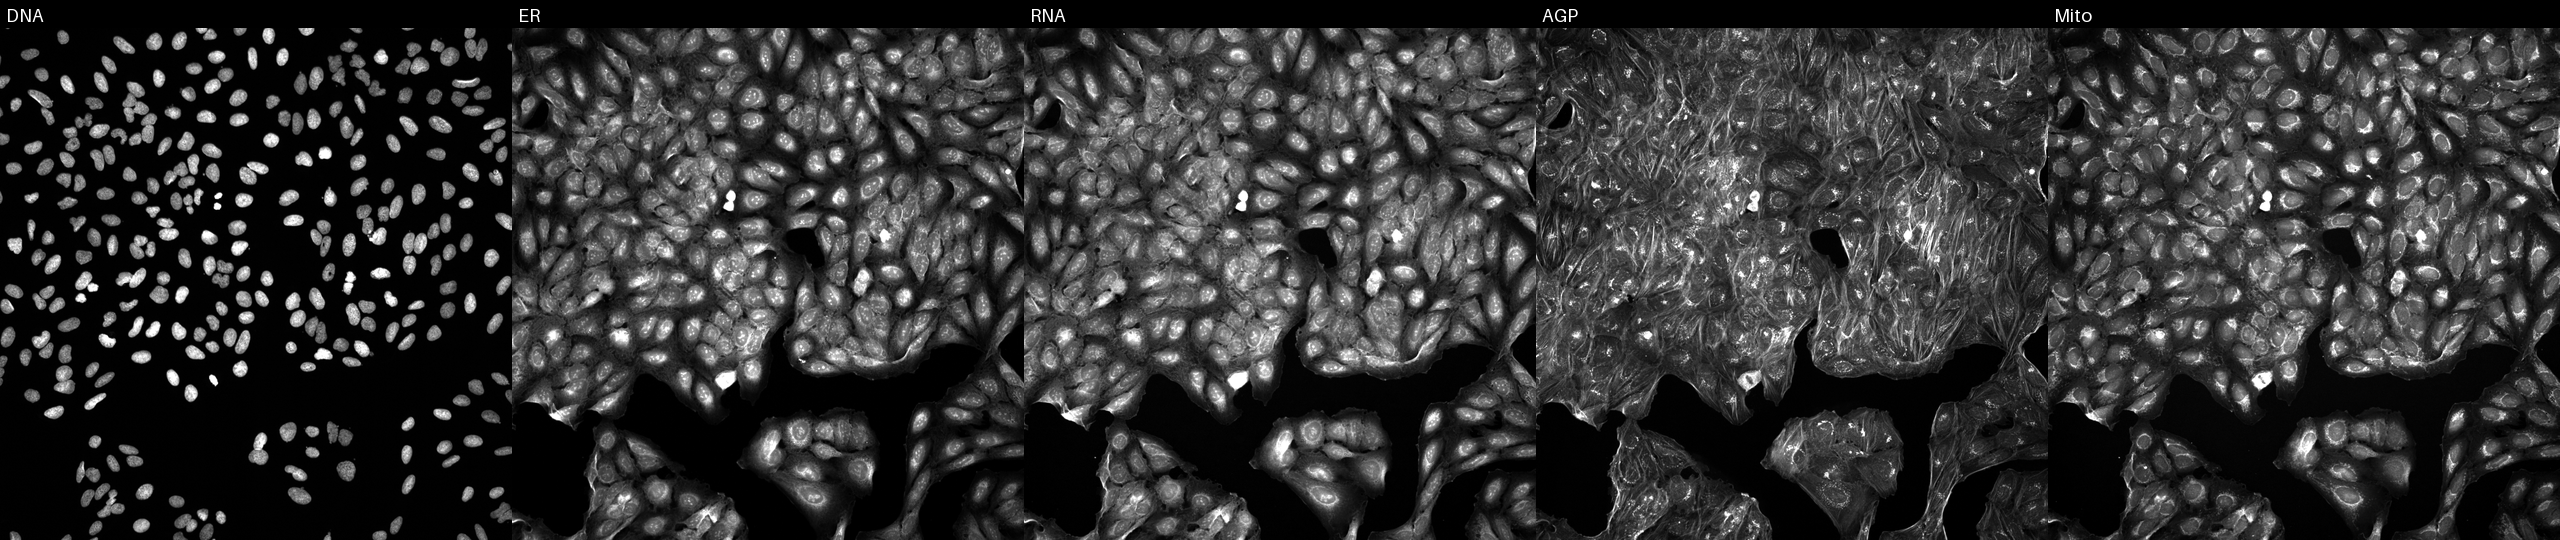
U2OS cells, Cell Painting assay, perturbed with a small-molecule compound (InChIKey UQCFMYCZRANBPL-UHFFFAOYSA-N). The five panels, left to right, show DNA (nuclei); ER (endoplasmic reticulum); RNA (nucleoli and cytoplasmic RNA); AGP (actin cytoskeleton, Golgi, and plasma membrane); Mito (mitochondria). Each panel is percentile-stretched 16-bit fluorescence. Source 5, plate APTJUM106, well C21.